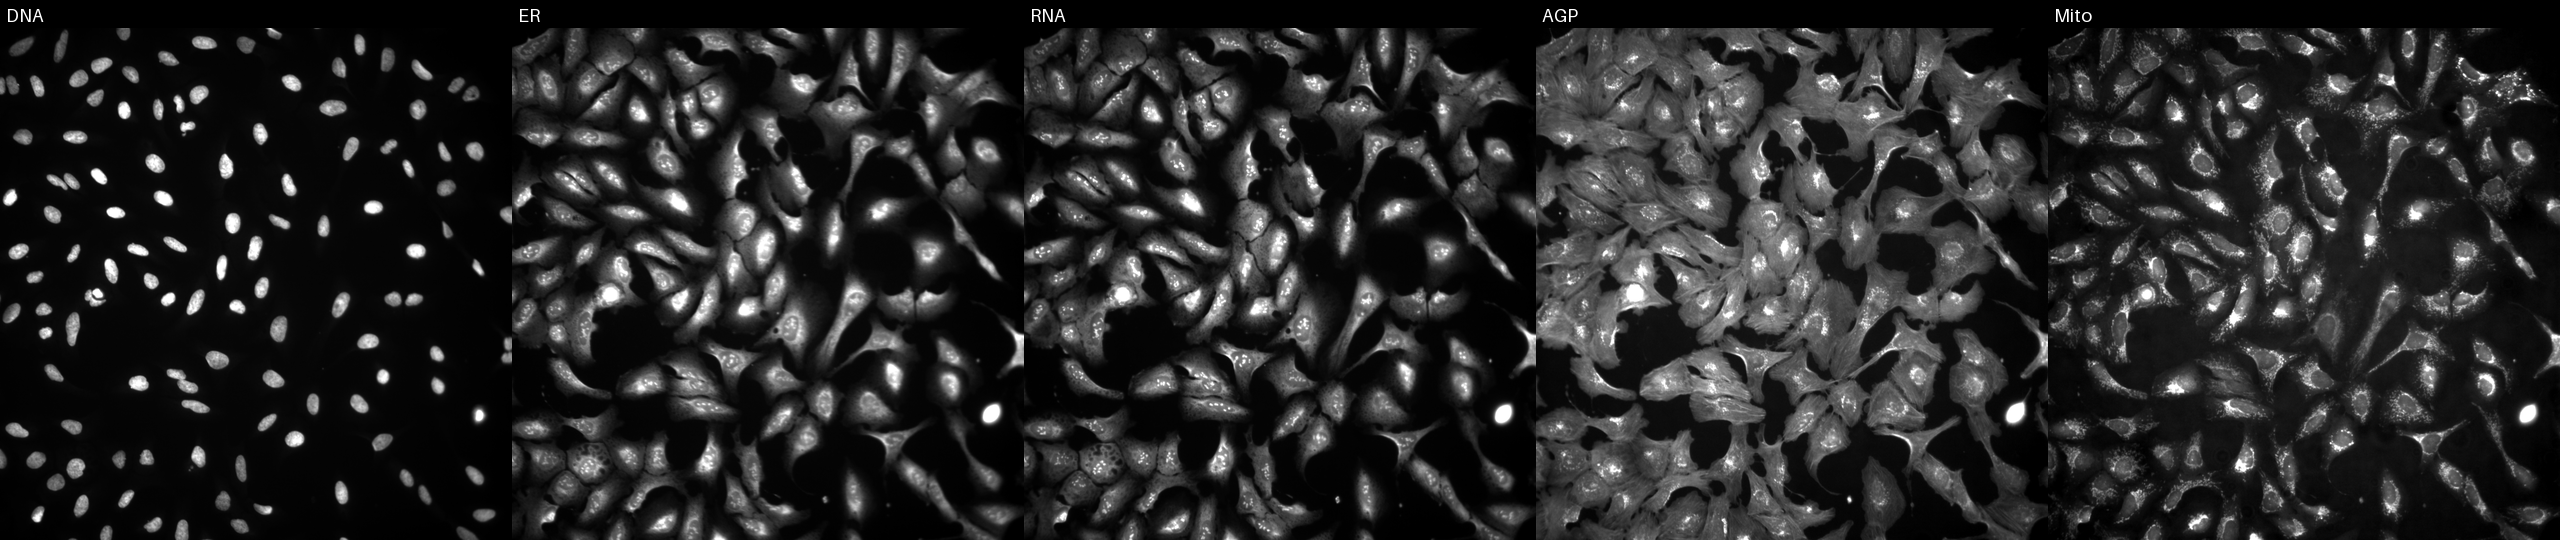
High-content fluorescence microscopy (Cell Painting). Cell line: U2OS. Perturbation: with TMEM257 overexpressed (ORF) (JUMP id JCP2022_901953). From left to right: DNA (nuclei); ER (endoplasmic reticulum); RNA (nucleoli and cytoplasmic RNA); AGP (actin cytoskeleton, Golgi, and plasma membrane); Mito (mitochondria).